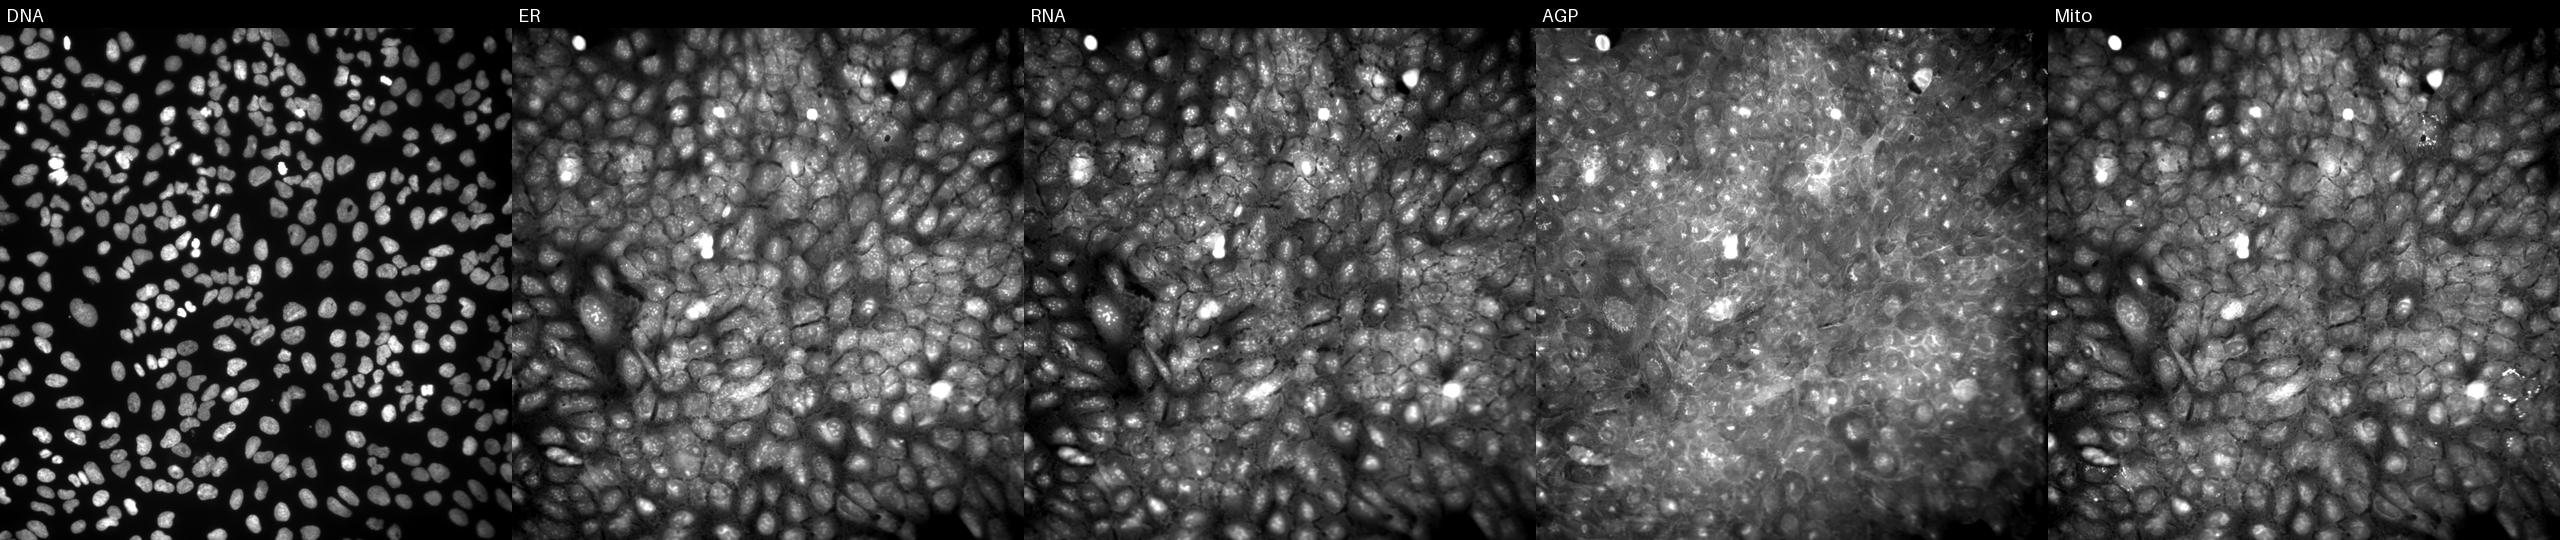
U2OS cells, Cell Painting assay, perturbed with a small-molecule compound (JUMP id JCP2022_103465). From left to right: Hoechst 33342, concanavalin A, SYTO 14, phalloidin and WGA, MitoTracker. Each panel is percentile-stretched 16-bit fluorescence.